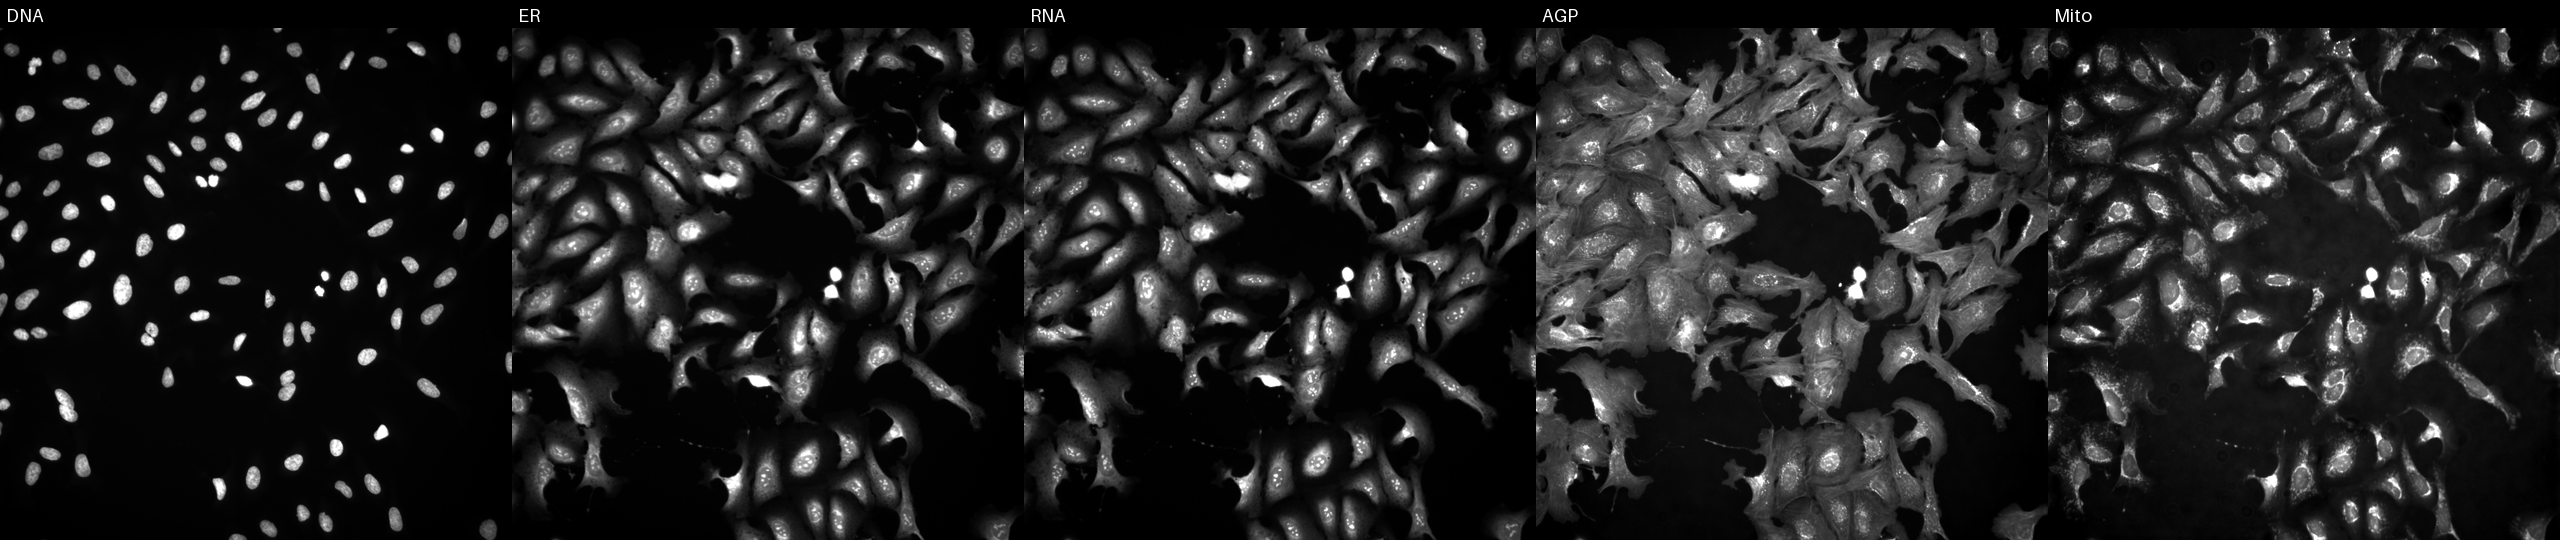
U2OS cells, Cell Painting assay, overexpressing PLXNA2 via ORF transduction (JUMP id JCP2022_912981). Channels (left→right): DNA, ER, RNA, AGP, and Mito. Each panel is percentile-stretched 16-bit fluorescence. Source 4, plate BR00123945, well F06.